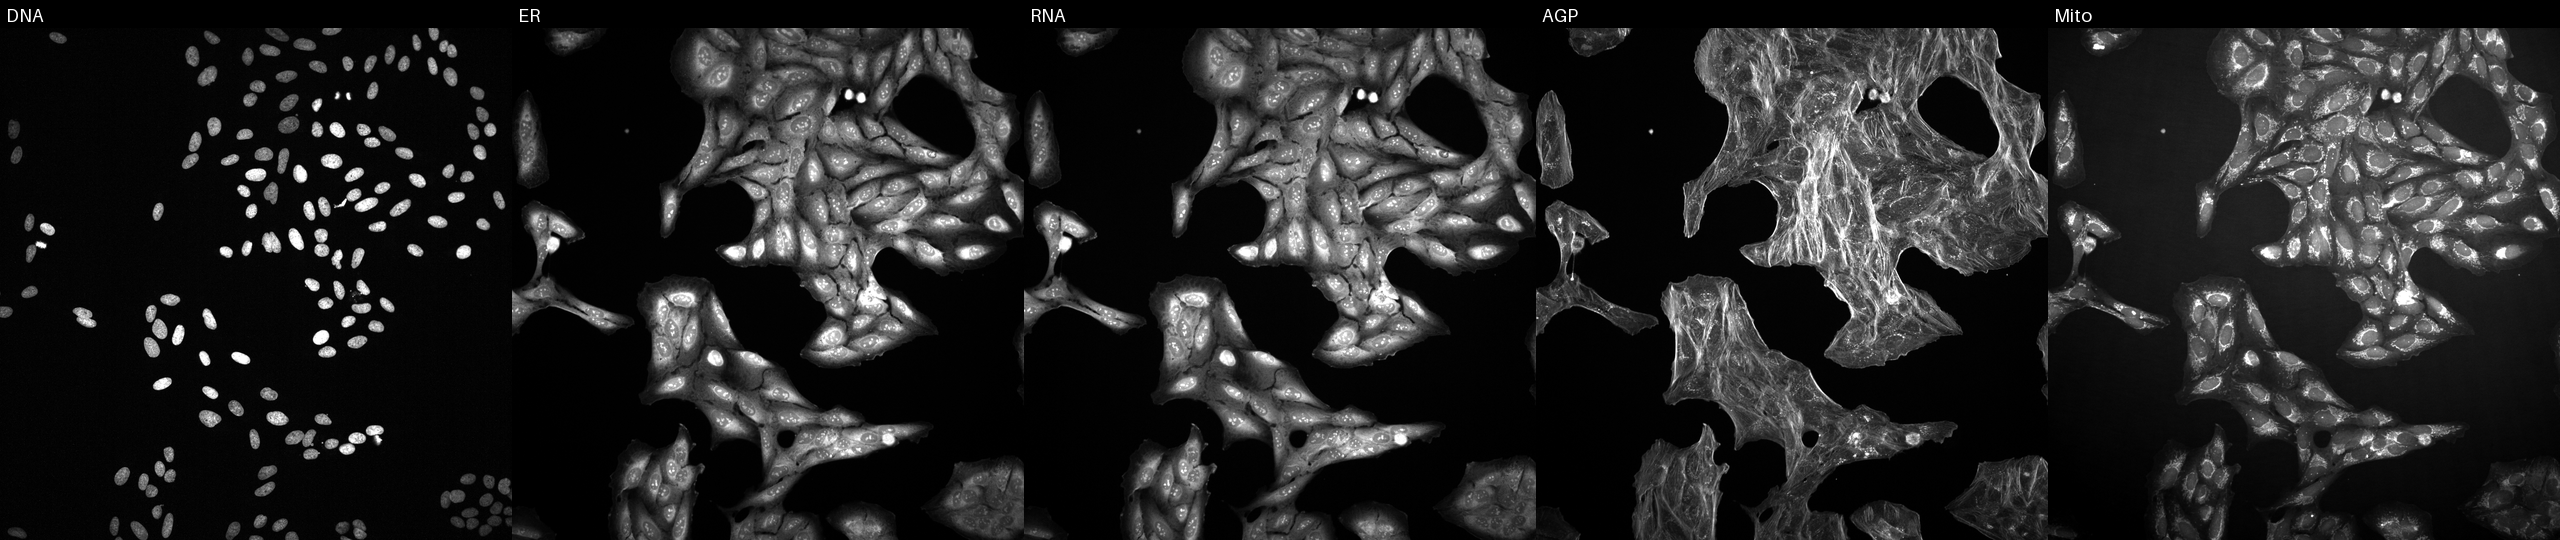
JUMP Cell Painting — TARGET2 plate. U2OS cells perturbed with a small-molecule compound (InChIKey FNHKPVJBJVTLMP-UHFFFAOYSA-N) [SMILES: CNC(=O)c1cc(Oc2ccc(NC(=O)Nc3ccc(Cl)c(C(F)(F)F)c3)c(F)c2)ccn1]. From left to right: DNA (nuclei); ER (endoplasmic reticulum); RNA (nucleoli and cytoplasmic RNA); AGP (actin cytoskeleton, Golgi, and plasma membrane); Mito (mitochondria). Source 2, plate 1053597936, well M01.